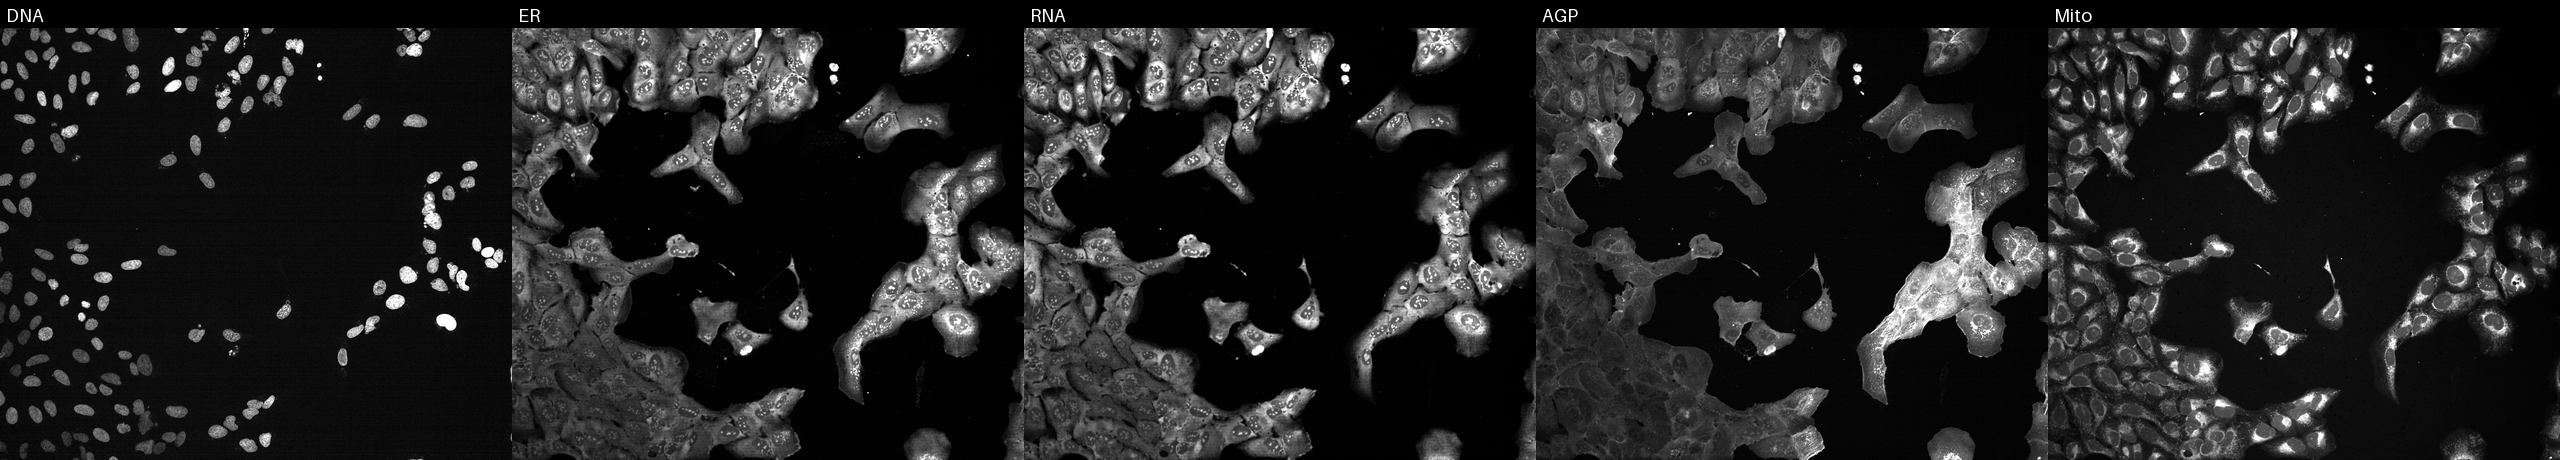
Five-channel Cell Painting image of U2OS cells following CRISPR knockout of PLRG1. Channels (left→right): DNA, ER, RNA, AGP, and Mito. Source 13, plate CP-CC9-R6-19, well P06.